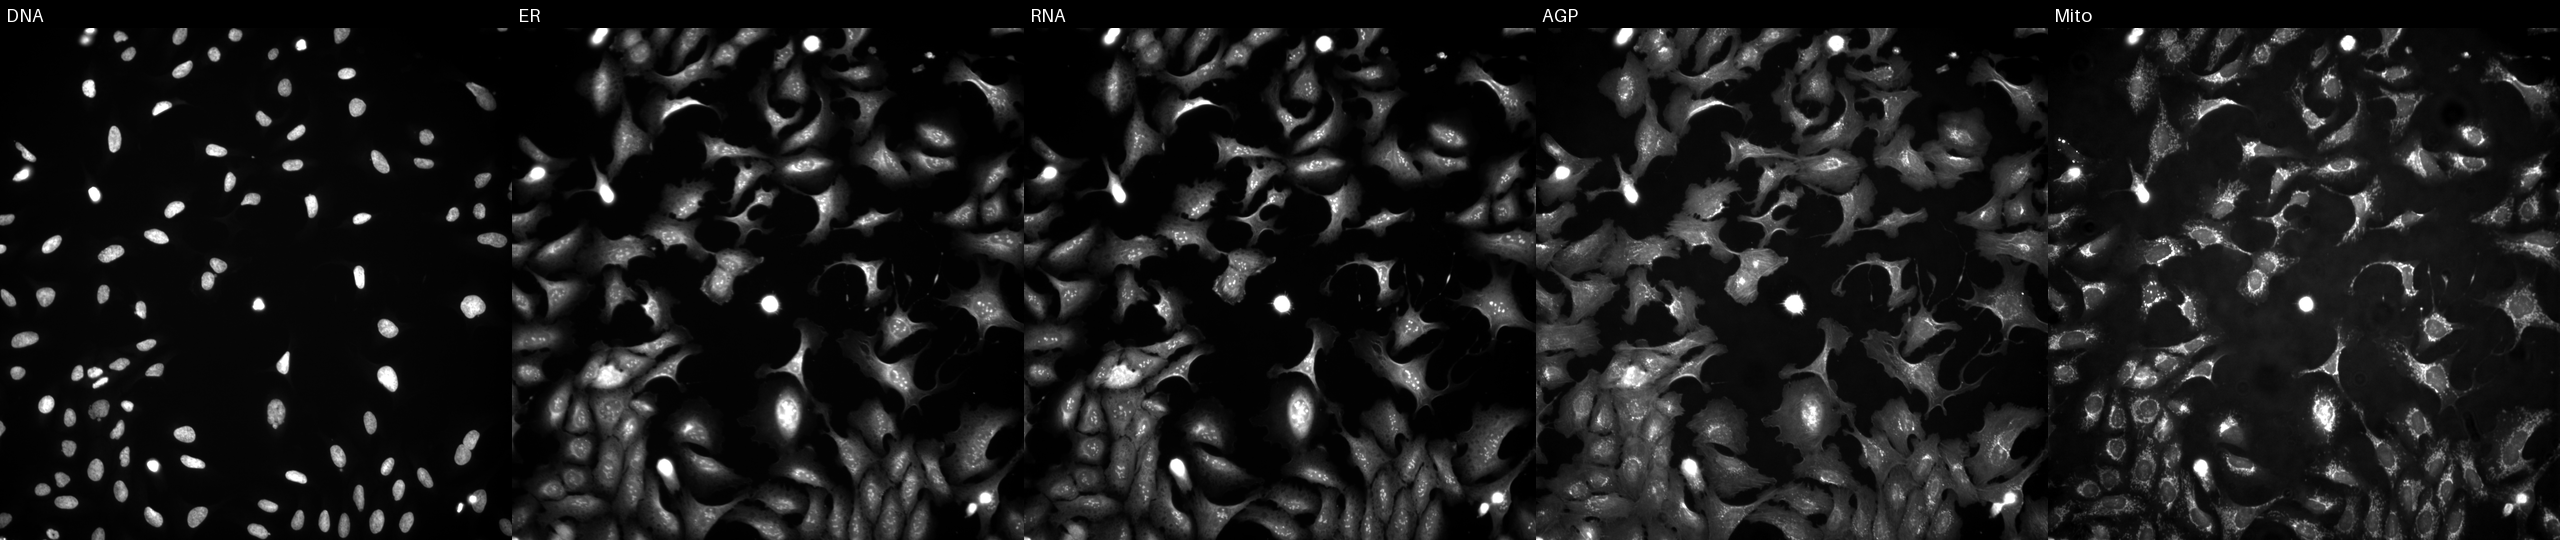
This image strip shows the five Cell Painting channels for a single field of U2OS cells transduced with an ORF construct for SH3BGR (JUMP id JCP2022_906498). The five panels, left to right, show DNA, ER, RNA, AGP, and Mito. Source 4, plate BR00124787, well H02.